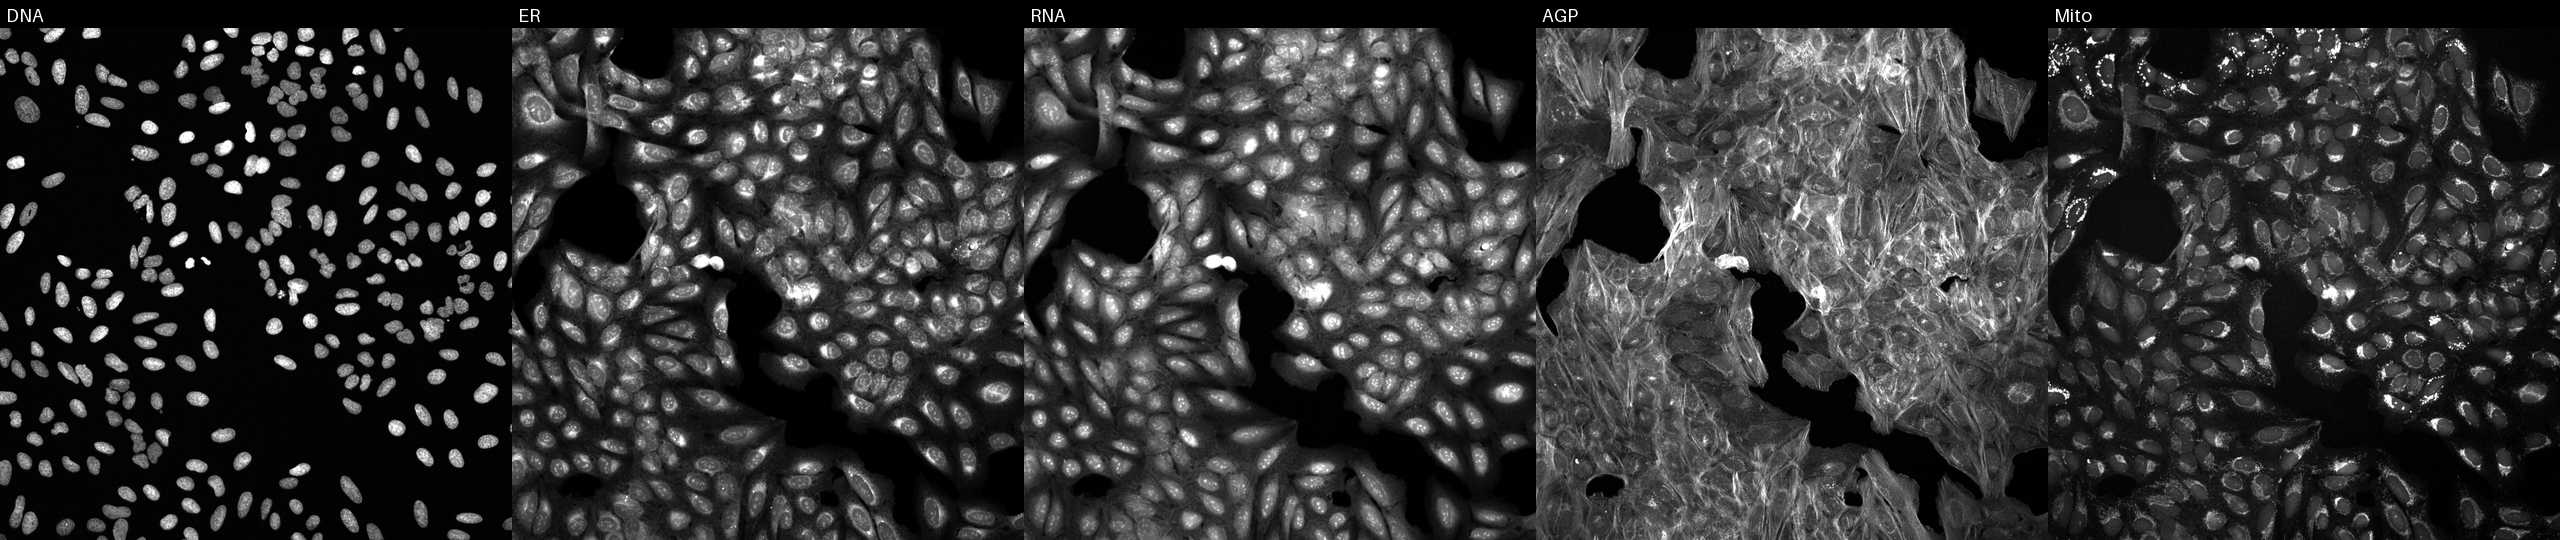
JUMP Cell Painting — COMPOUND plate. U2OS cells exposed to a small-molecule compound. From left to right: Hoechst 33342, concanavalin A, SYTO 14, phalloidin and WGA, MitoTracker. Source 6, plate 110000293083, well D05.